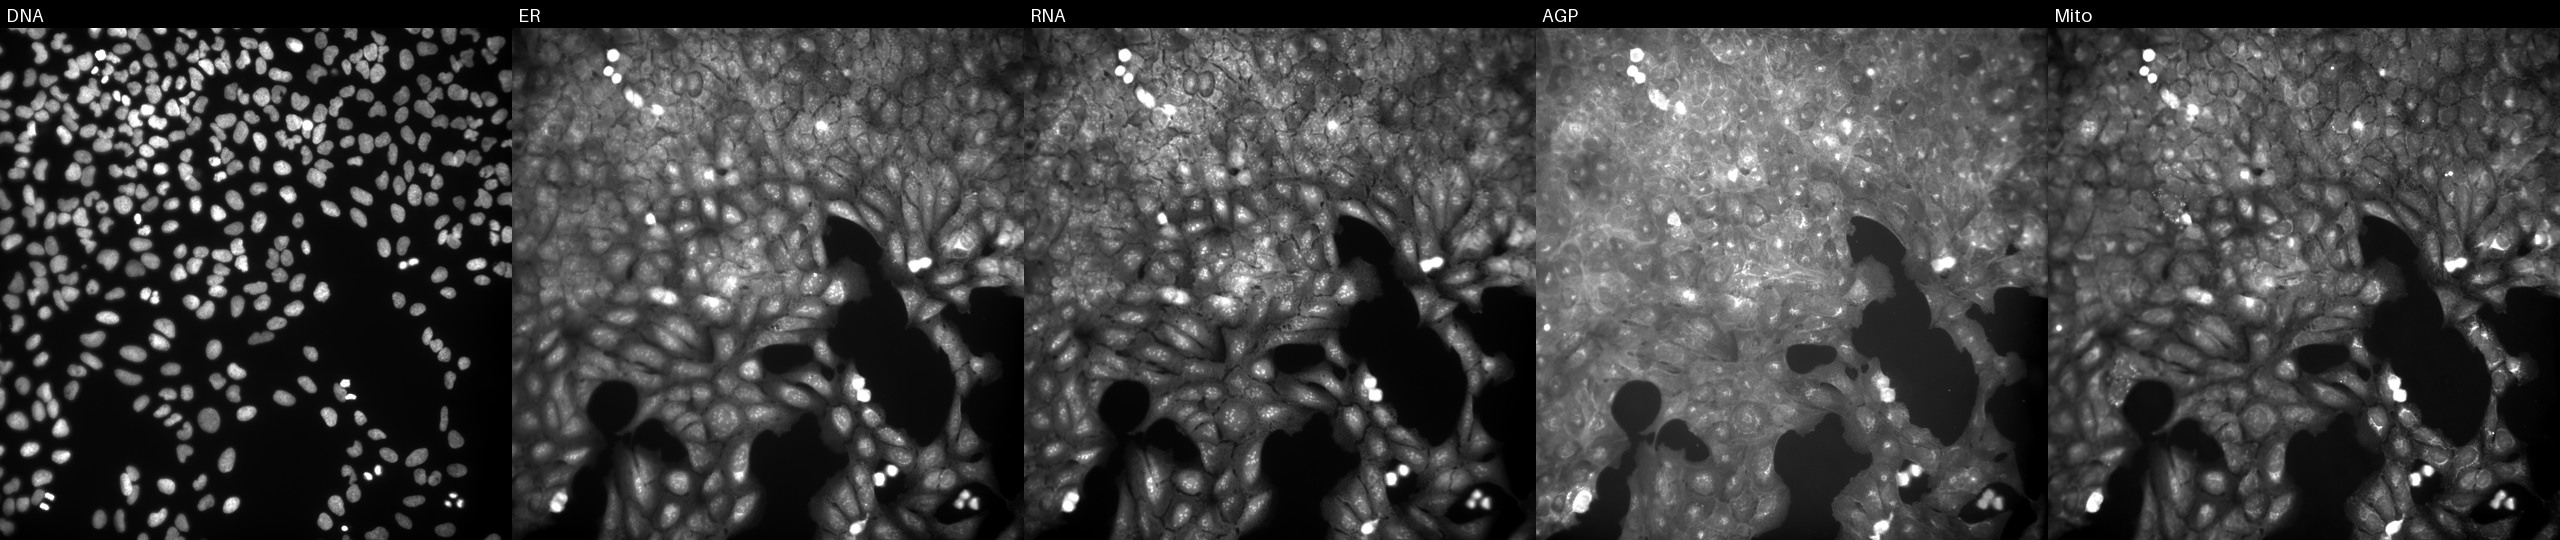
JUMP Cell Painting — COMPOUND plate. U2OS cells exposed to DMSO alone as a negative control (JUMP id JCP2022_033924). Channels (left→right): Hoechst 33342, concanavalin A, SYTO 14, phalloidin and WGA, MitoTracker.